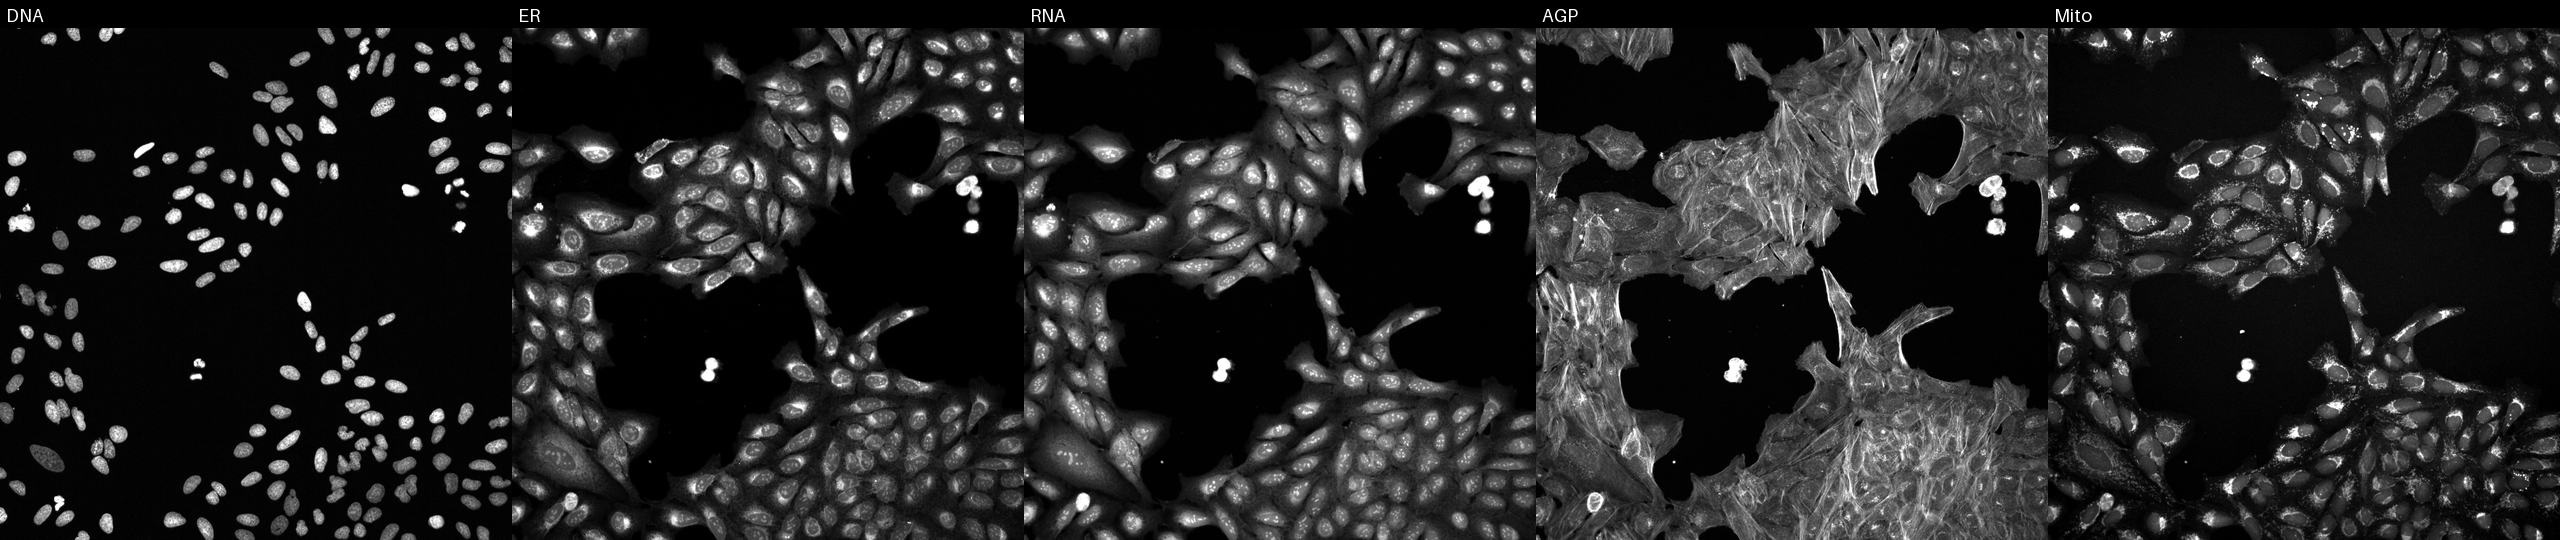
The five panels, left to right, show Hoechst 33342, concanavalin A, SYTO 14, phalloidin and WGA, MitoTracker. U2OS osteosarcoma cells exposed to the positive-control compound TC-S-7004. Cell Painting assay, JUMP-CP dataset. Source 6, plate 110000293082, well H01.